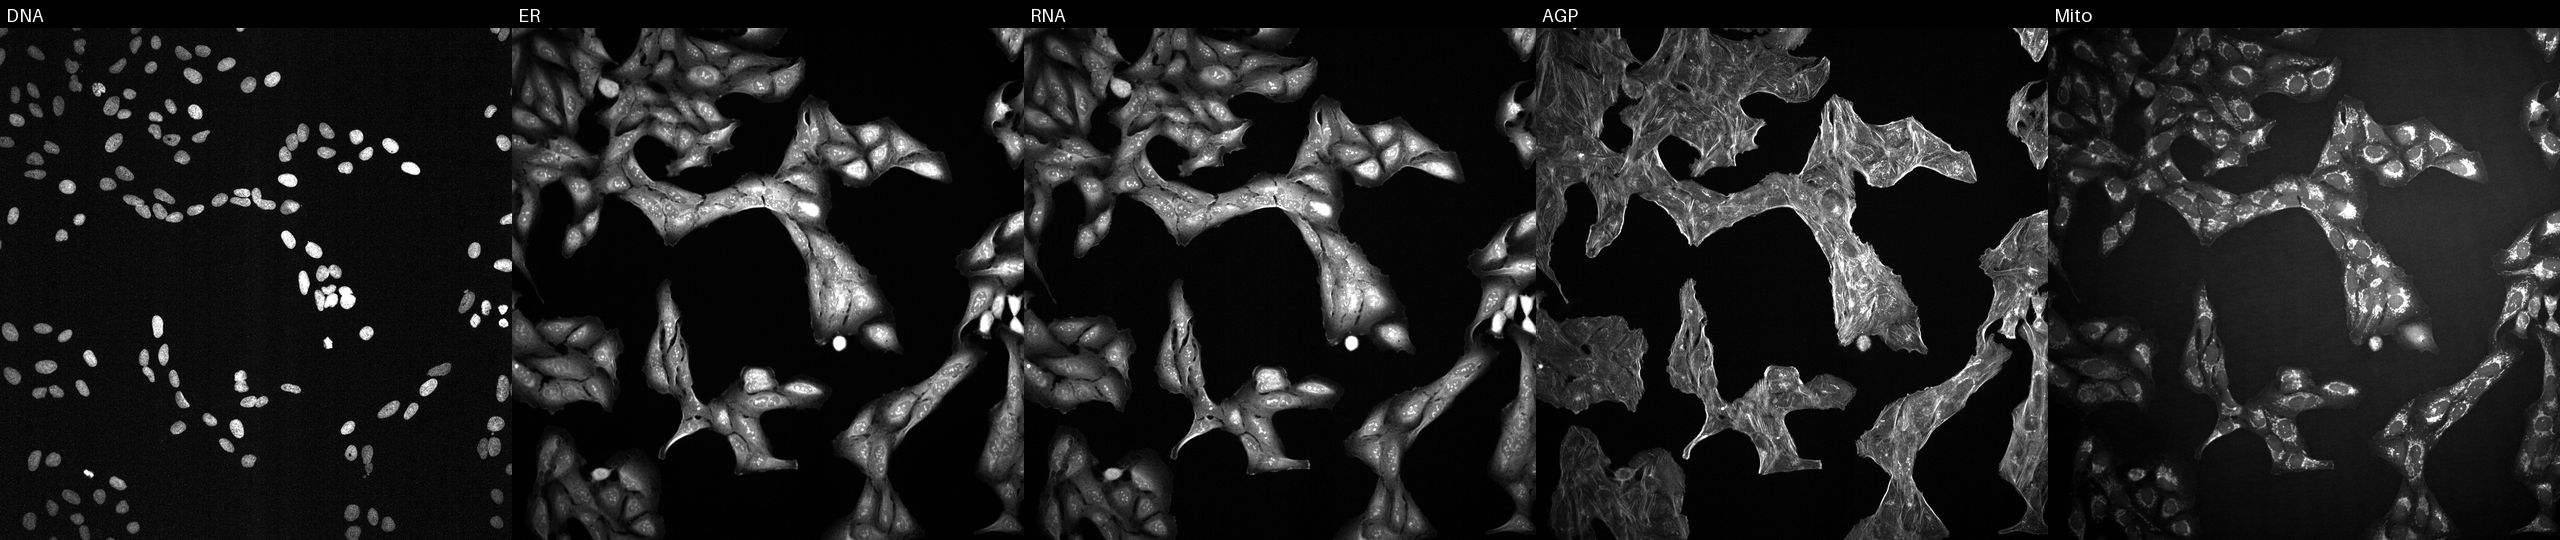
High-content fluorescence microscopy (Cell Painting). Cell line: U2OS. Perturbation: exposed to a small-molecule compound (InChIKey PMATZTZNYRCHOR-UHFFFAOYSA-N) [SMILES: CC=CCC(C)C(O)C1C(=O)NC(CC)C(=O)N(C)CC(=O)N(C)C(CC(C)C)C(=O)NC(C(C)C)C(=O)N(C)C(CC(C)C)C(=O)NC(C)C(=O)NC(C)C(=O)N(C)C(CC(C)C)C(=O)N(C)C(CC(C)C)C(=O)N(C)C(C(C)C)C(=O)N1C]. Channels (left→right): DNA, ER, RNA, AGP, and Mito.